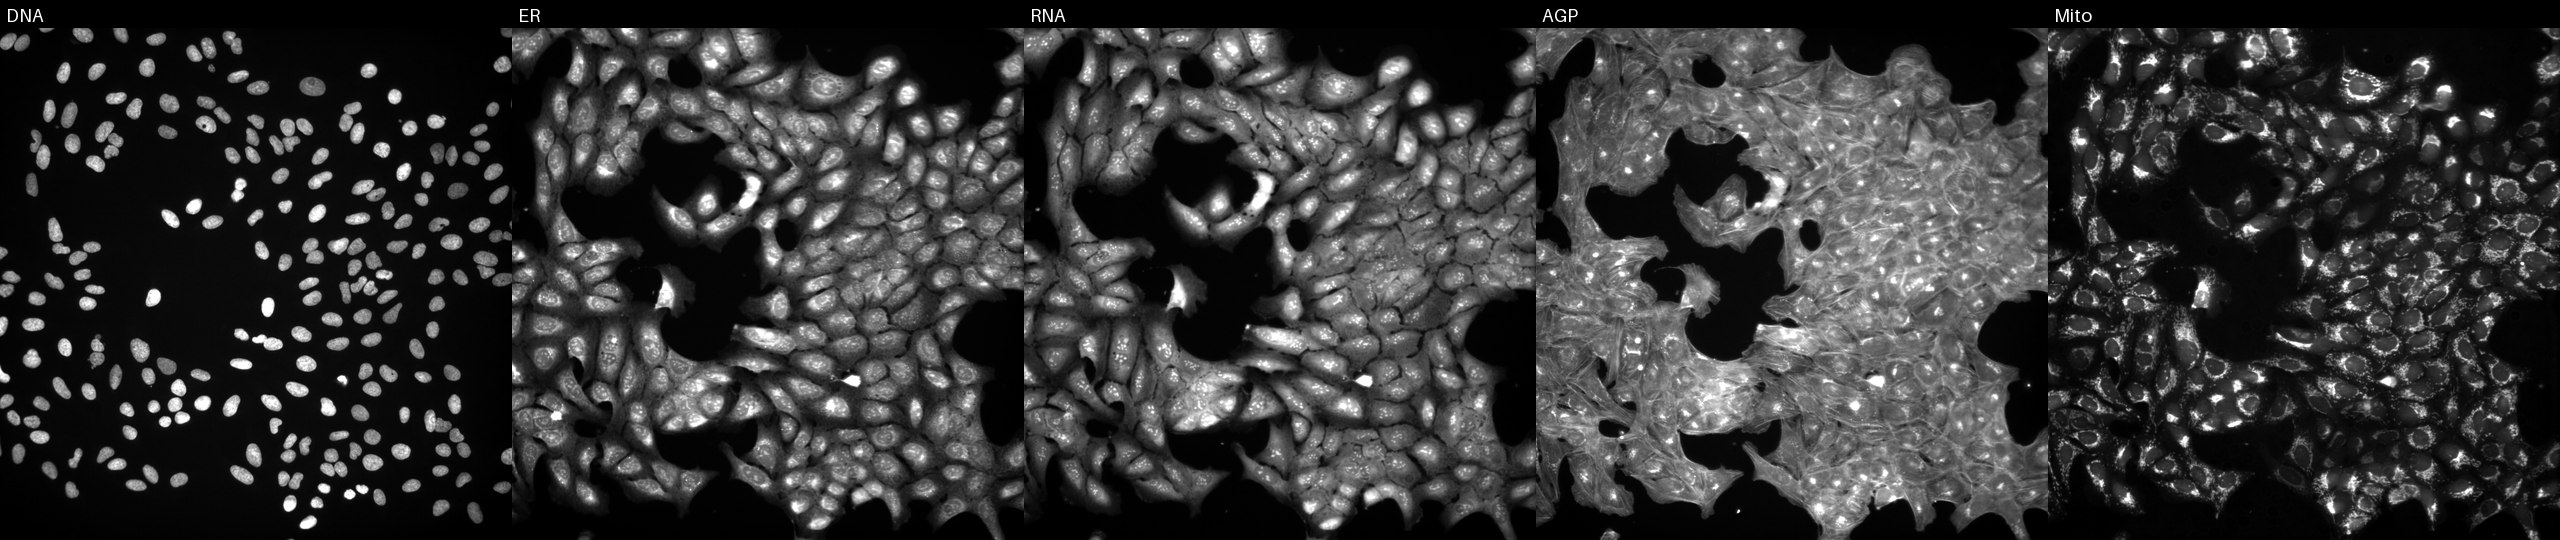
This image strip shows the five Cell Painting channels for a single field of U2OS cells exposed to a small-molecule compound (InChIKey JBIMVDZLSHOPLA-UHFFFAOYSA-N) (JUMP id JCP2022_038675). The five panels, left to right, show Hoechst 33342, concanavalin A, SYTO 14, phalloidin and WGA, MitoTracker. Source 3, plate JCPQC051, well I22.